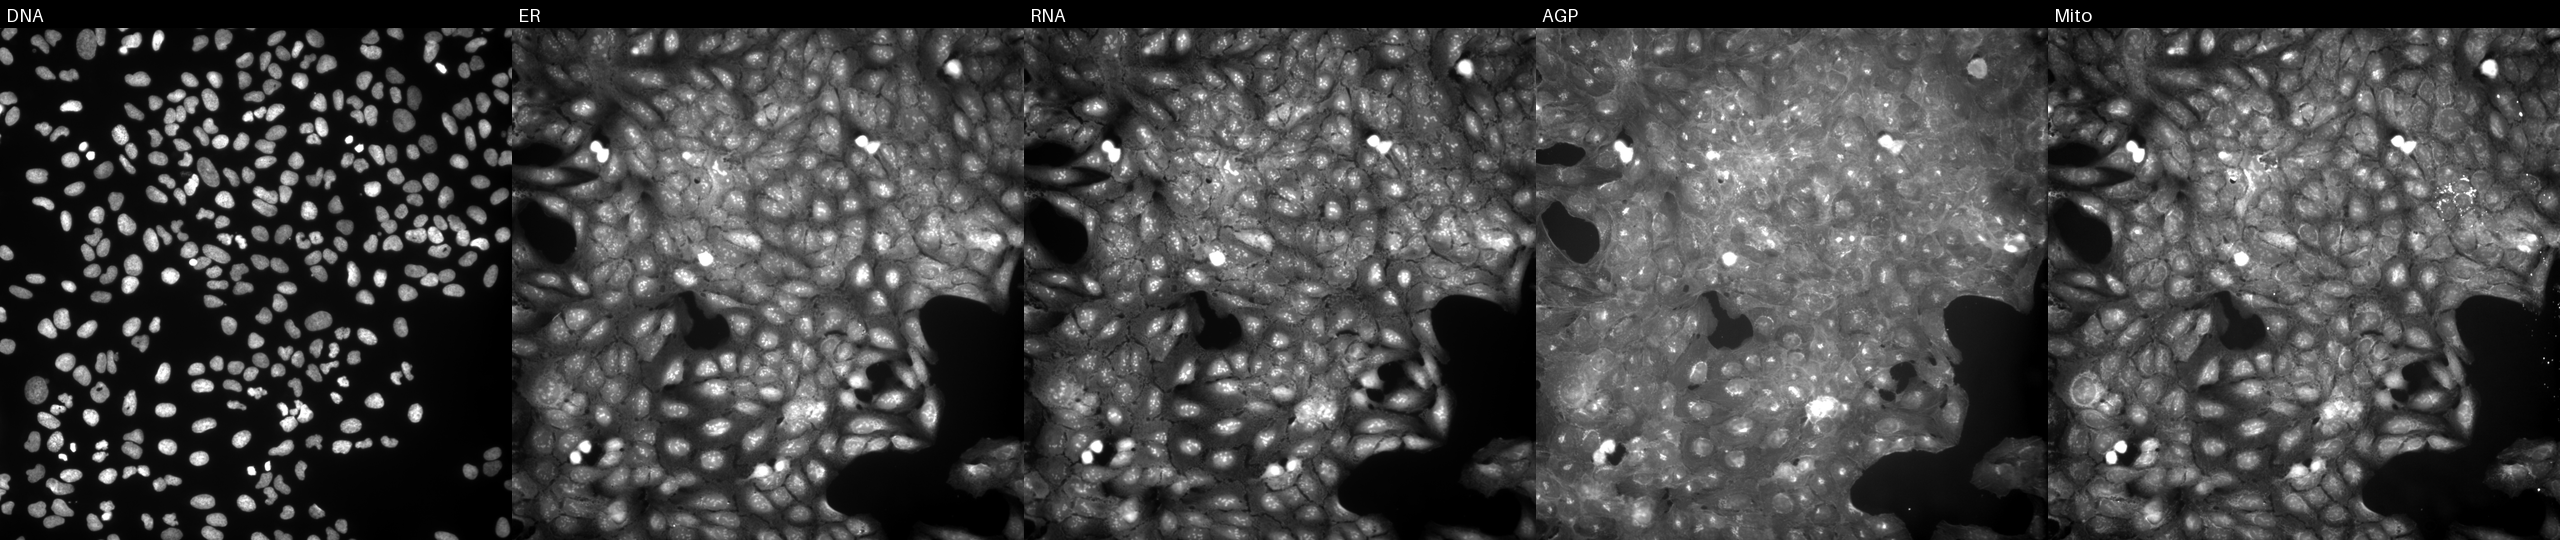
Five-channel Cell Painting image of U2OS cells exposed to a small-molecule compound (JUMP id JCP2022_015795). The five panels, left to right, show Hoechst 33342, concanavalin A, SYTO 14, phalloidin and WGA, MitoTracker. Source 9, plate GR00003381, well H27.